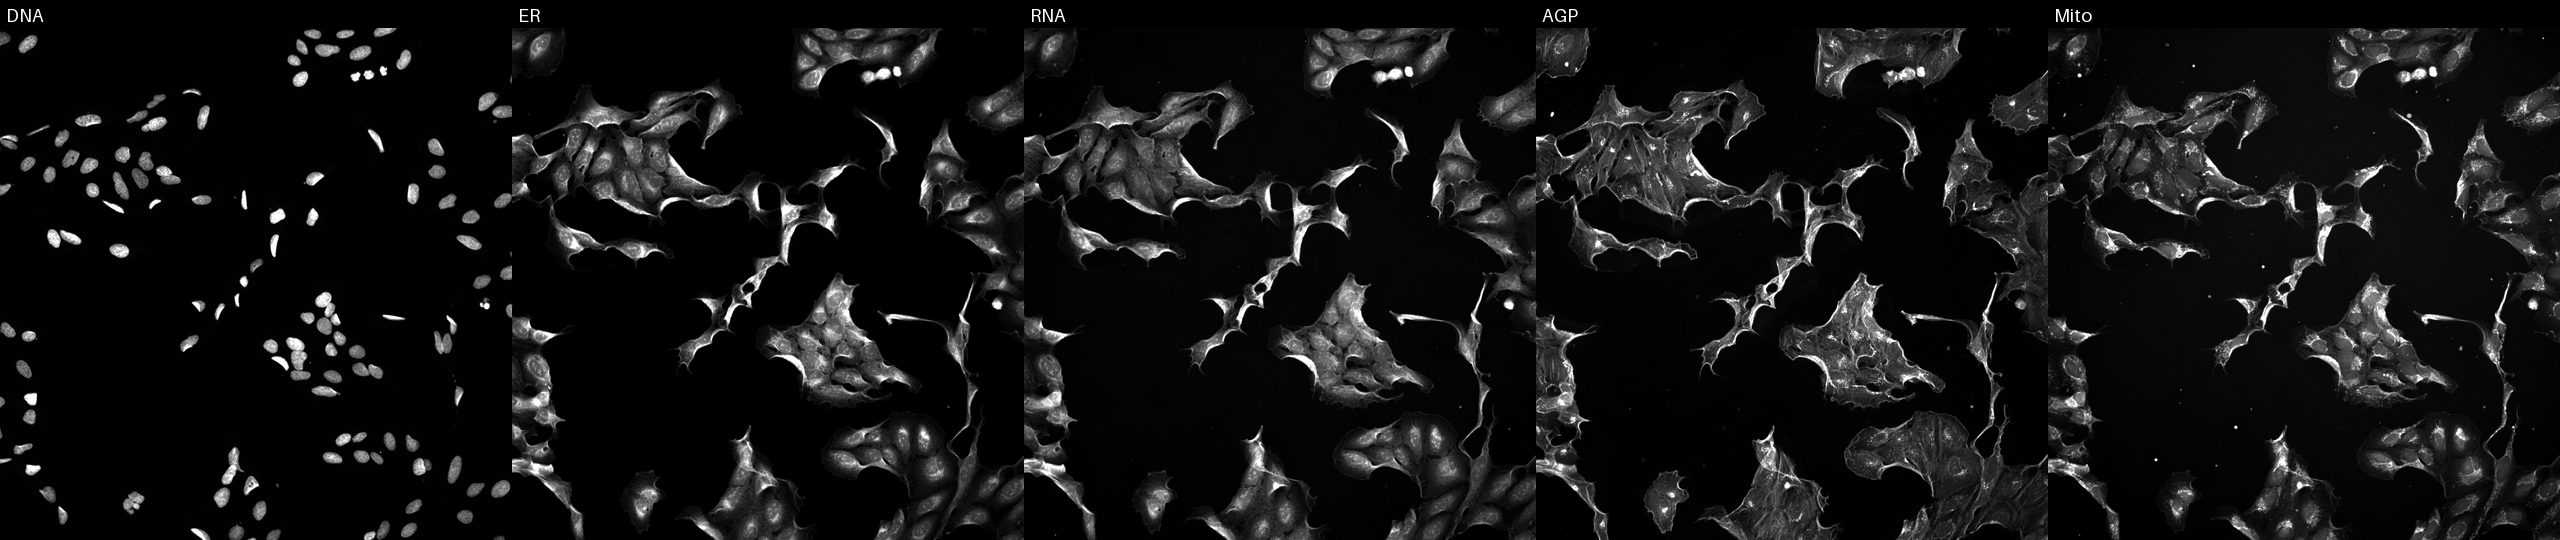
This image strip shows the five Cell Painting channels for a single field of U2OS cells treated with a small-molecule compound (InChIKey XRVDGNKRPOAQTN-UHFFFAOYSA-N). The five panels, left to right, show DNA, ER, RNA, AGP, and Mito. Source 5, plate ACPJUM051, well C02.